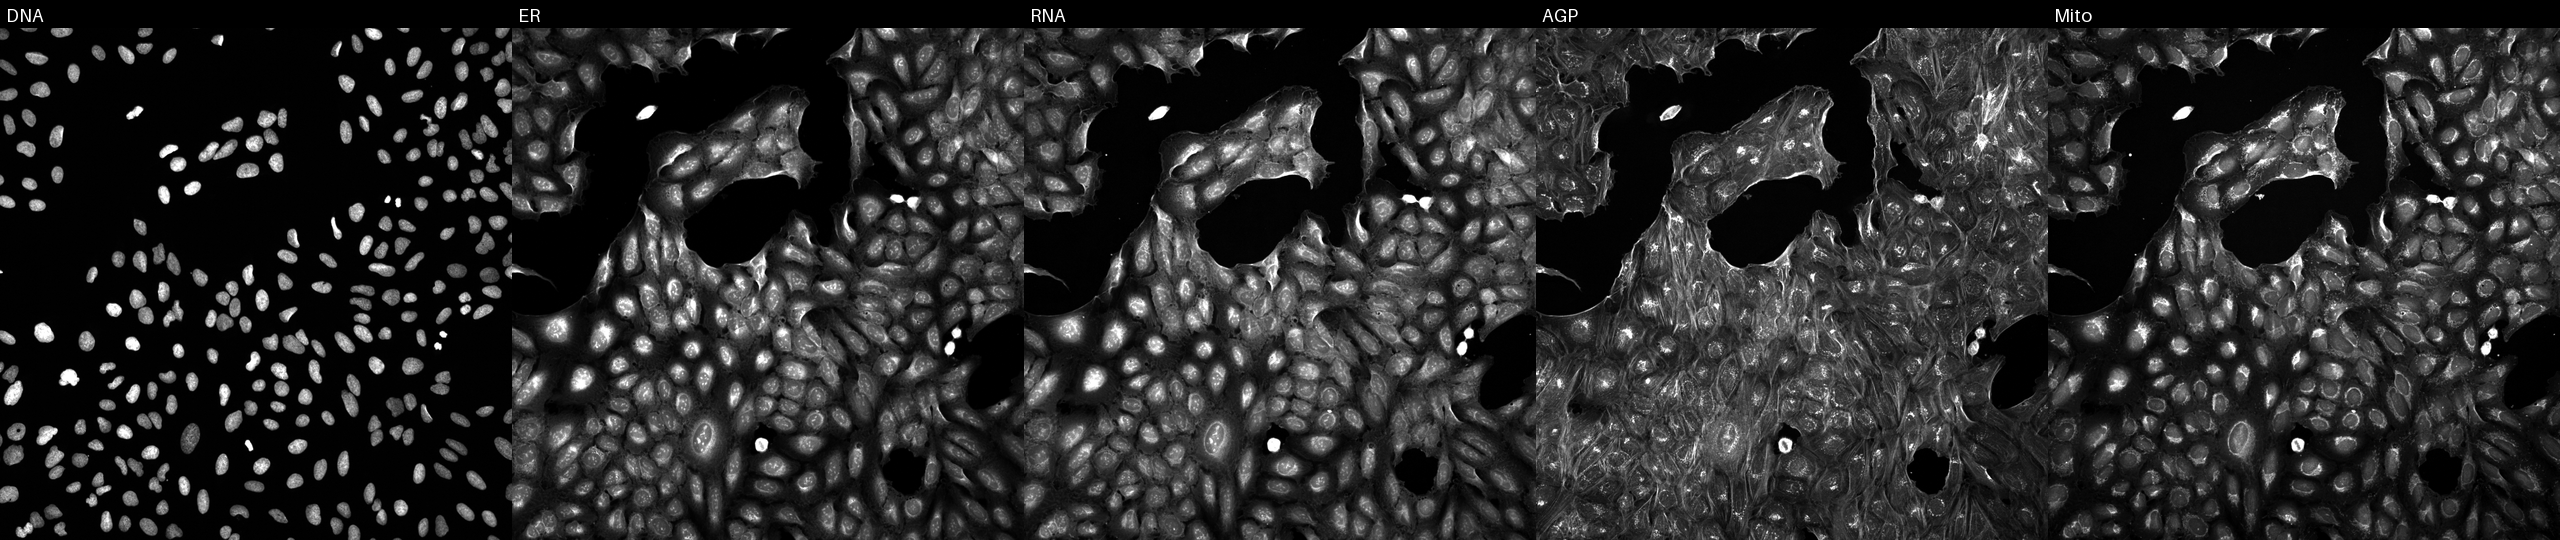
U2OS cells, Cell Painting assay, perturbed with a small-molecule compound. Panels show, left to right, DNA (nuclei); ER (endoplasmic reticulum); RNA (nucleoli and cytoplasmic RNA); AGP (actin cytoskeleton, Golgi, and plasma membrane); Mito (mitochondria). Each panel is percentile-stretched 16-bit fluorescence.